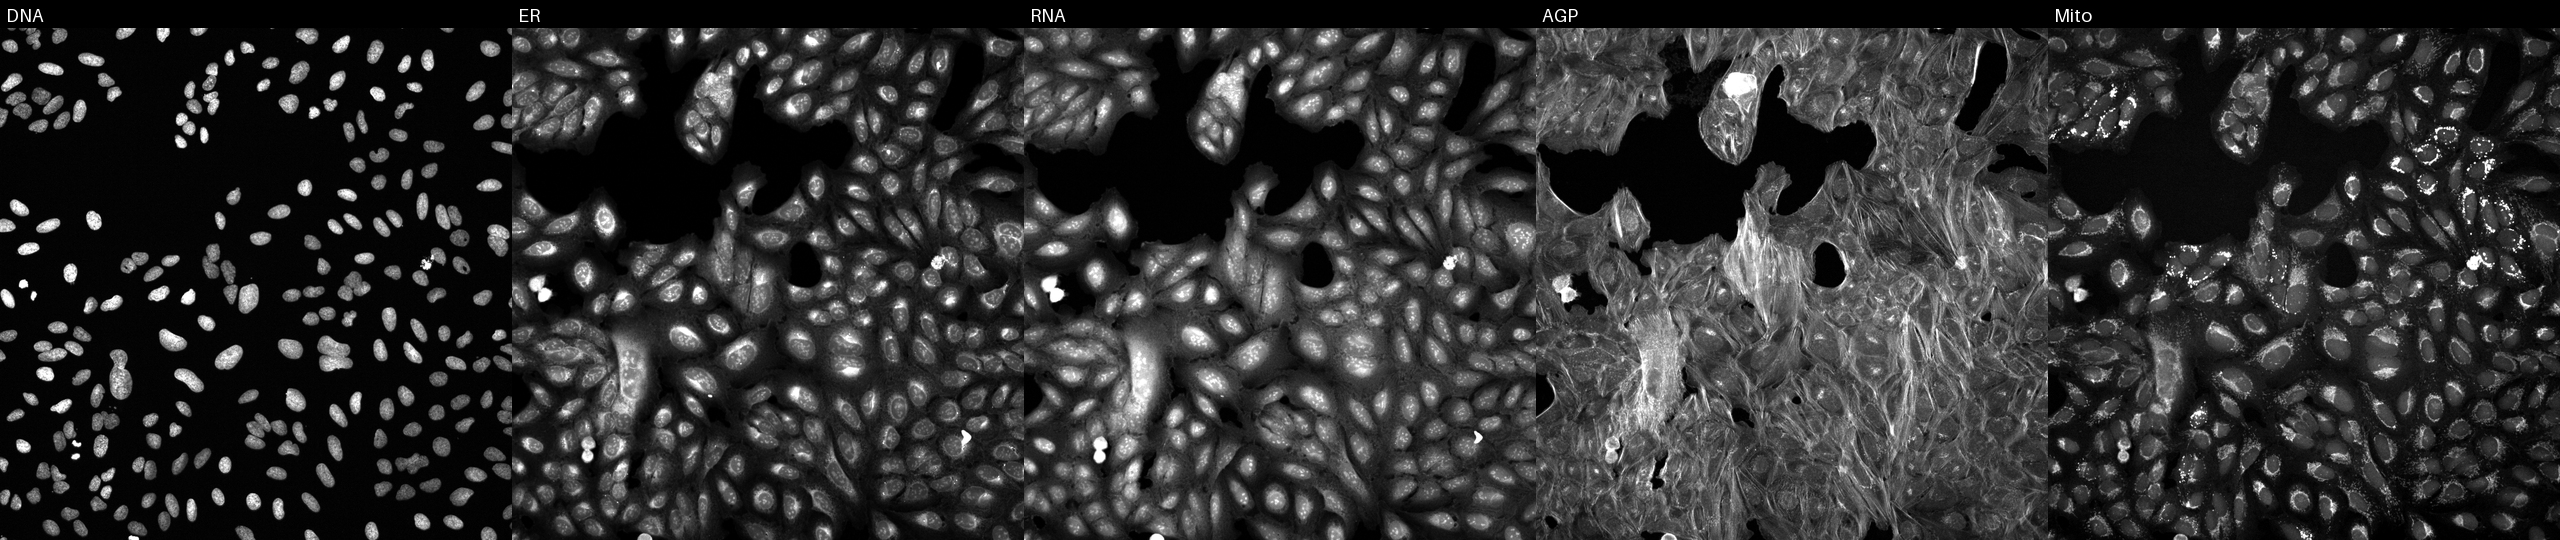
This image strip shows the five Cell Painting channels for a single field of U2OS cells perturbed with a small-molecule compound (InChIKey ATJLENBATCRUCR-UHFFFAOYSA-N) (JUMP id JCP2022_003740). From left to right: DNA, ER, RNA, AGP, and Mito. Source 6, plate 110000293083, well F08.